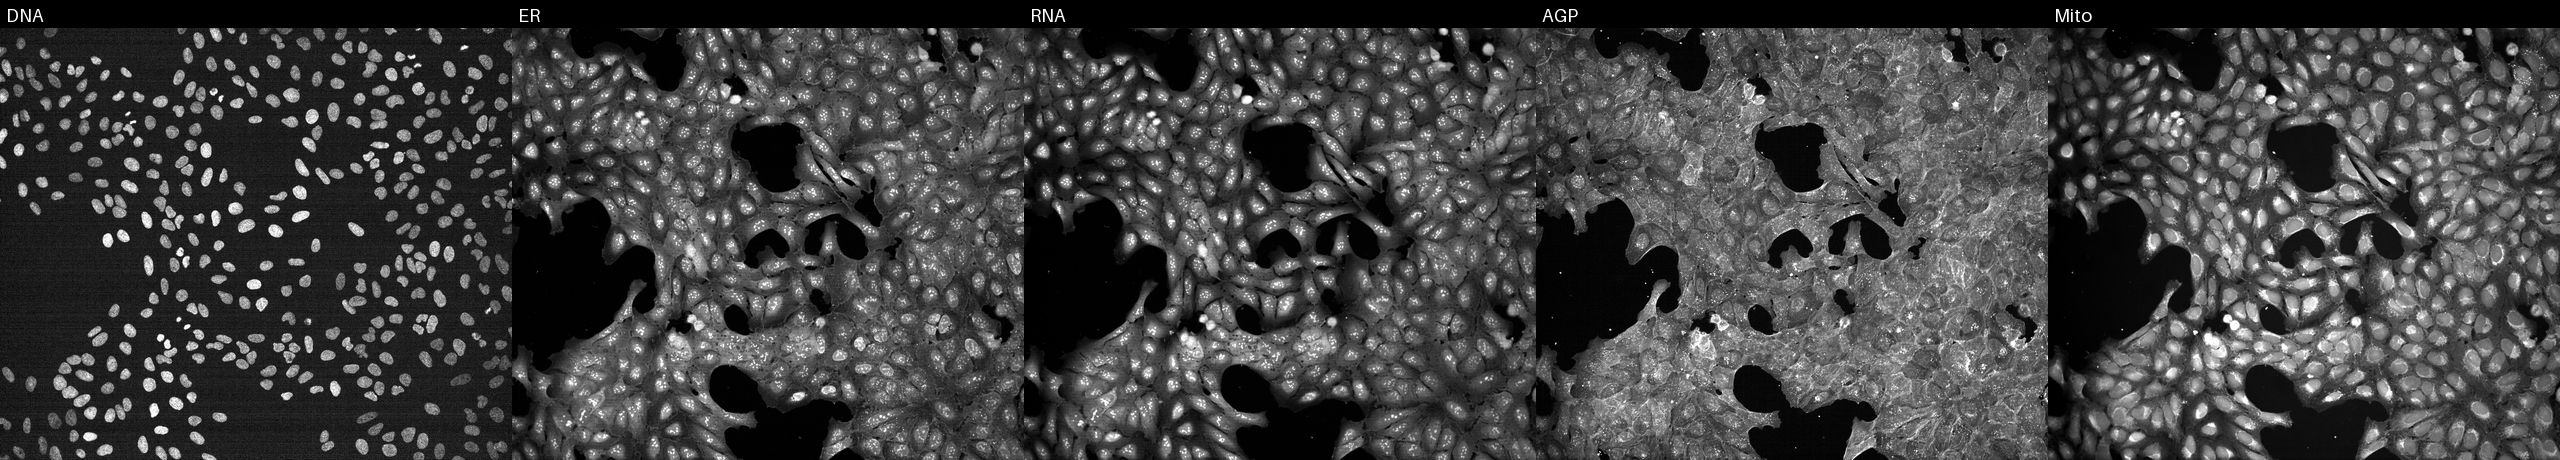
This image strip shows the five Cell Painting channels for a single field of U2OS cells exposed to a small-molecule compound (InChIKey NZHGWWWHIYHZNX-UHFFFAOYSA-N). From left to right: DNA, ER, RNA, AGP, and Mito. Source 7, plate CP1-SC1-25, well B16.